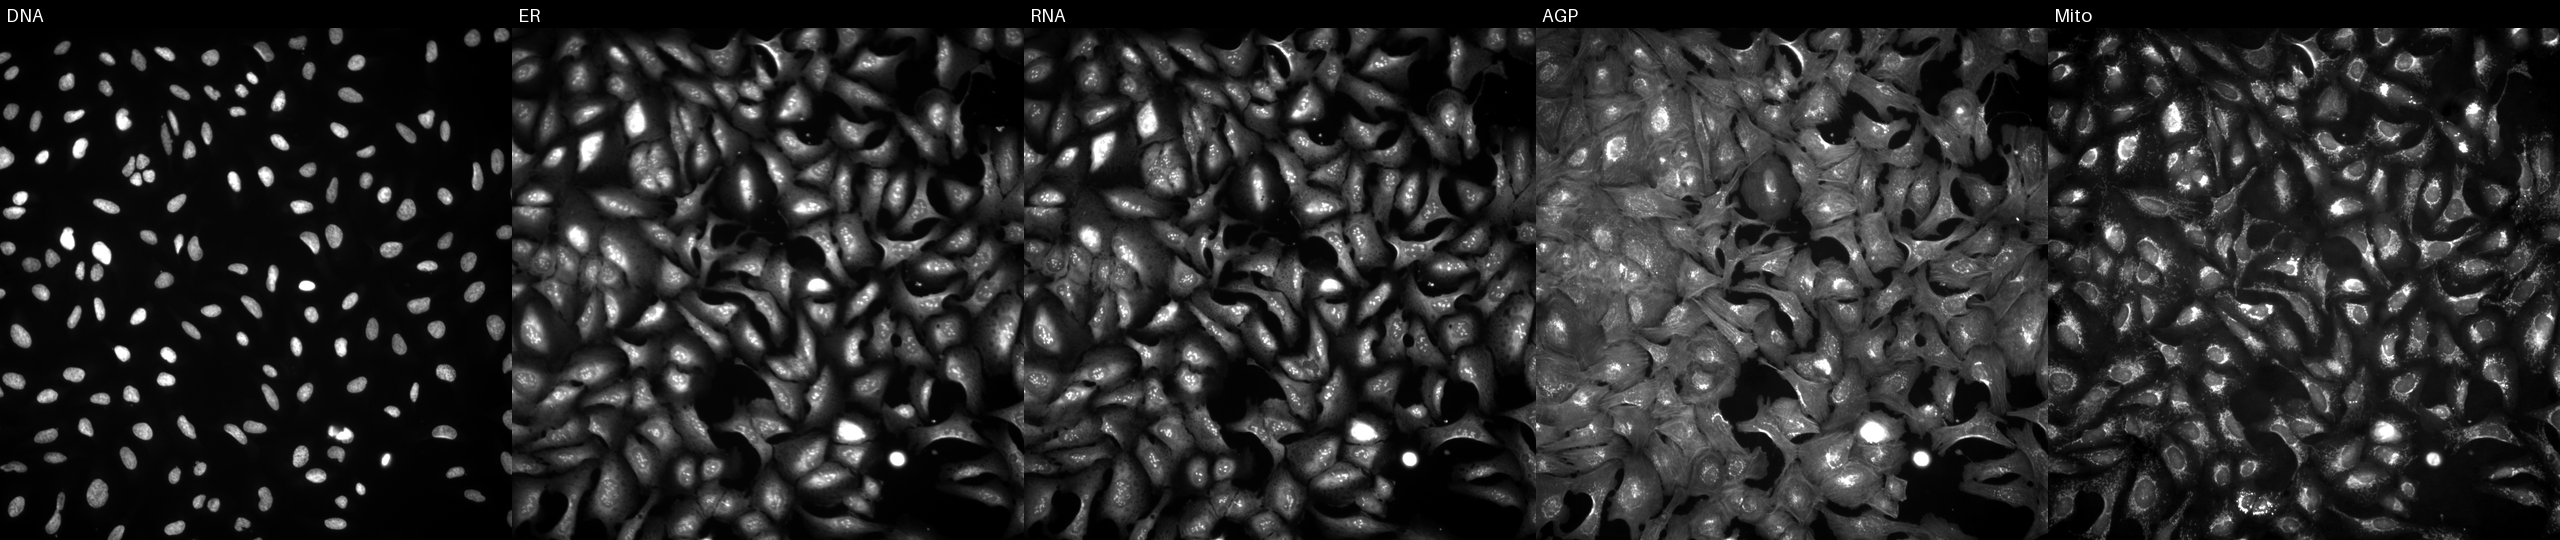
JUMP Cell Painting — ORF plate. U2OS cells with IGFL3 overexpressed (ORF). Panels show, left to right, DNA, ER, RNA, AGP, and Mito. Source 4, plate BR00124784, well H07.